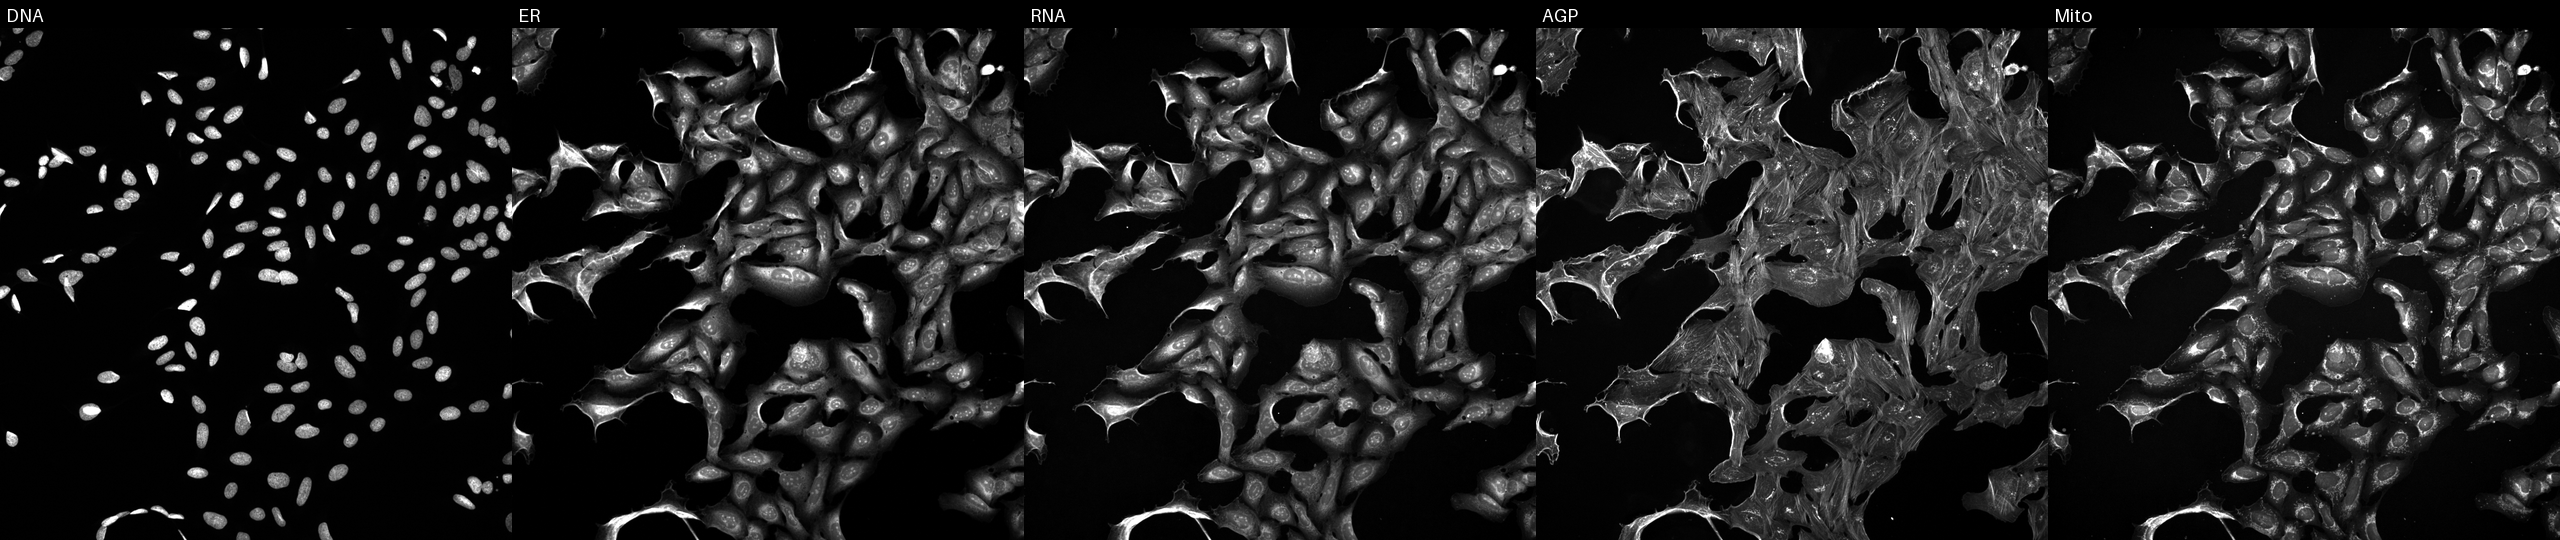
Panels show, left to right, Hoechst 33342, concanavalin A, SYTO 14, phalloidin and WGA, MitoTracker. U2OS osteosarcoma cells treated with a small-molecule compound (InChIKey WYWHKKSPHMUBEB-UHFFFAOYSA-N). Cell Painting assay, JUMP-CP dataset. Source 5, plate ACPJUM032, well H15.